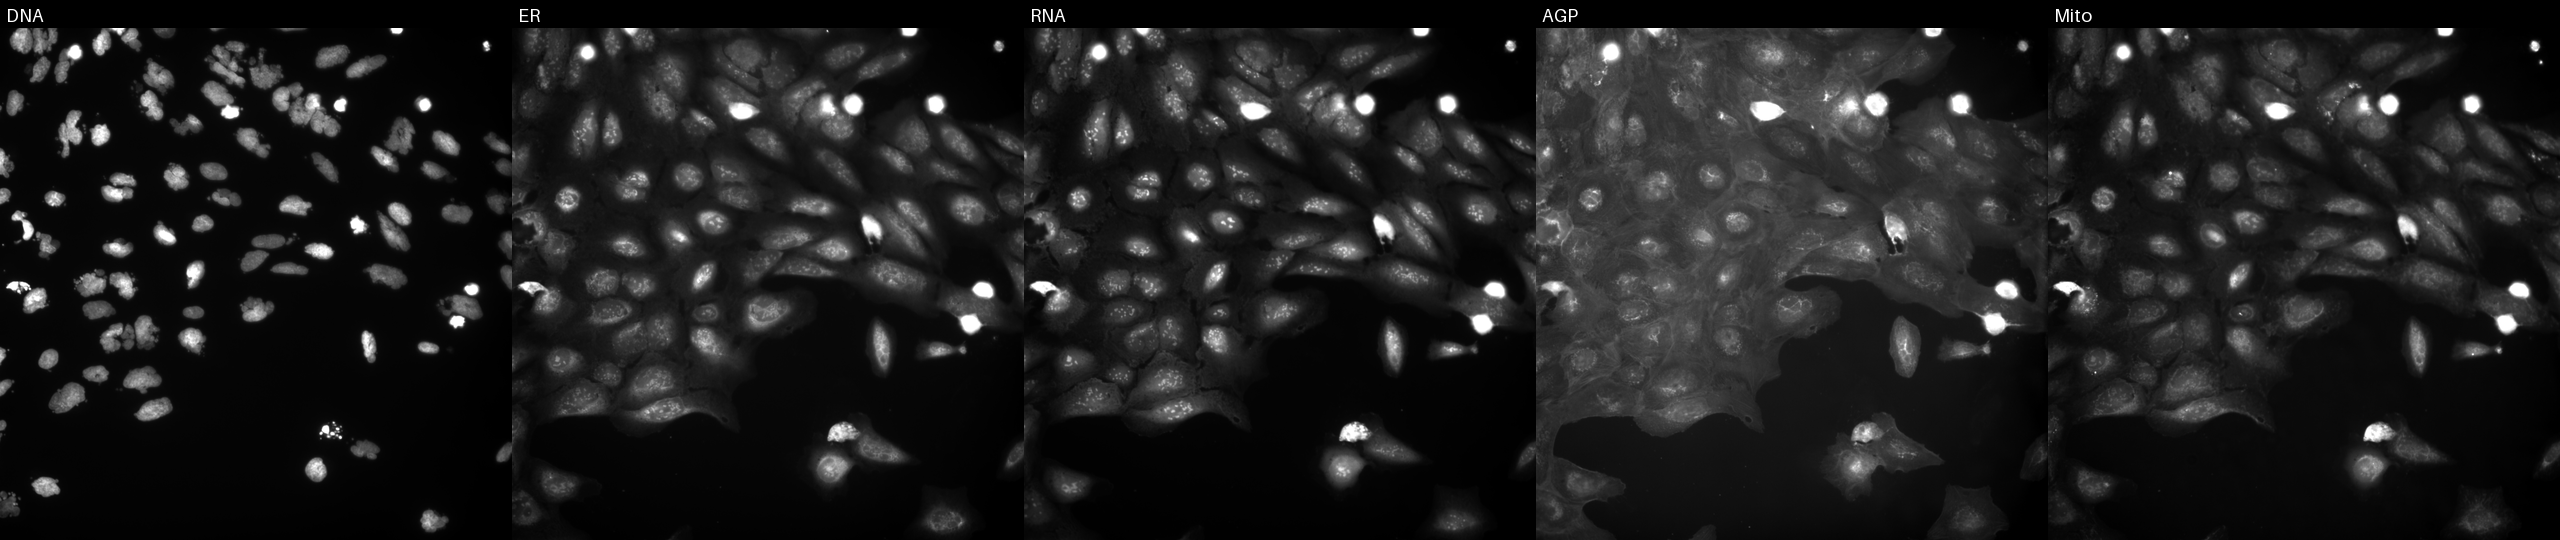
High-content fluorescence microscopy (Cell Painting). Cell line: U2OS. Perturbation: treated with AMG900 (positive-control compound). From left to right: Hoechst 33342, concanavalin A, SYTO 14, phalloidin and WGA, MitoTracker. Source 9, plate GR00003382, well R24.